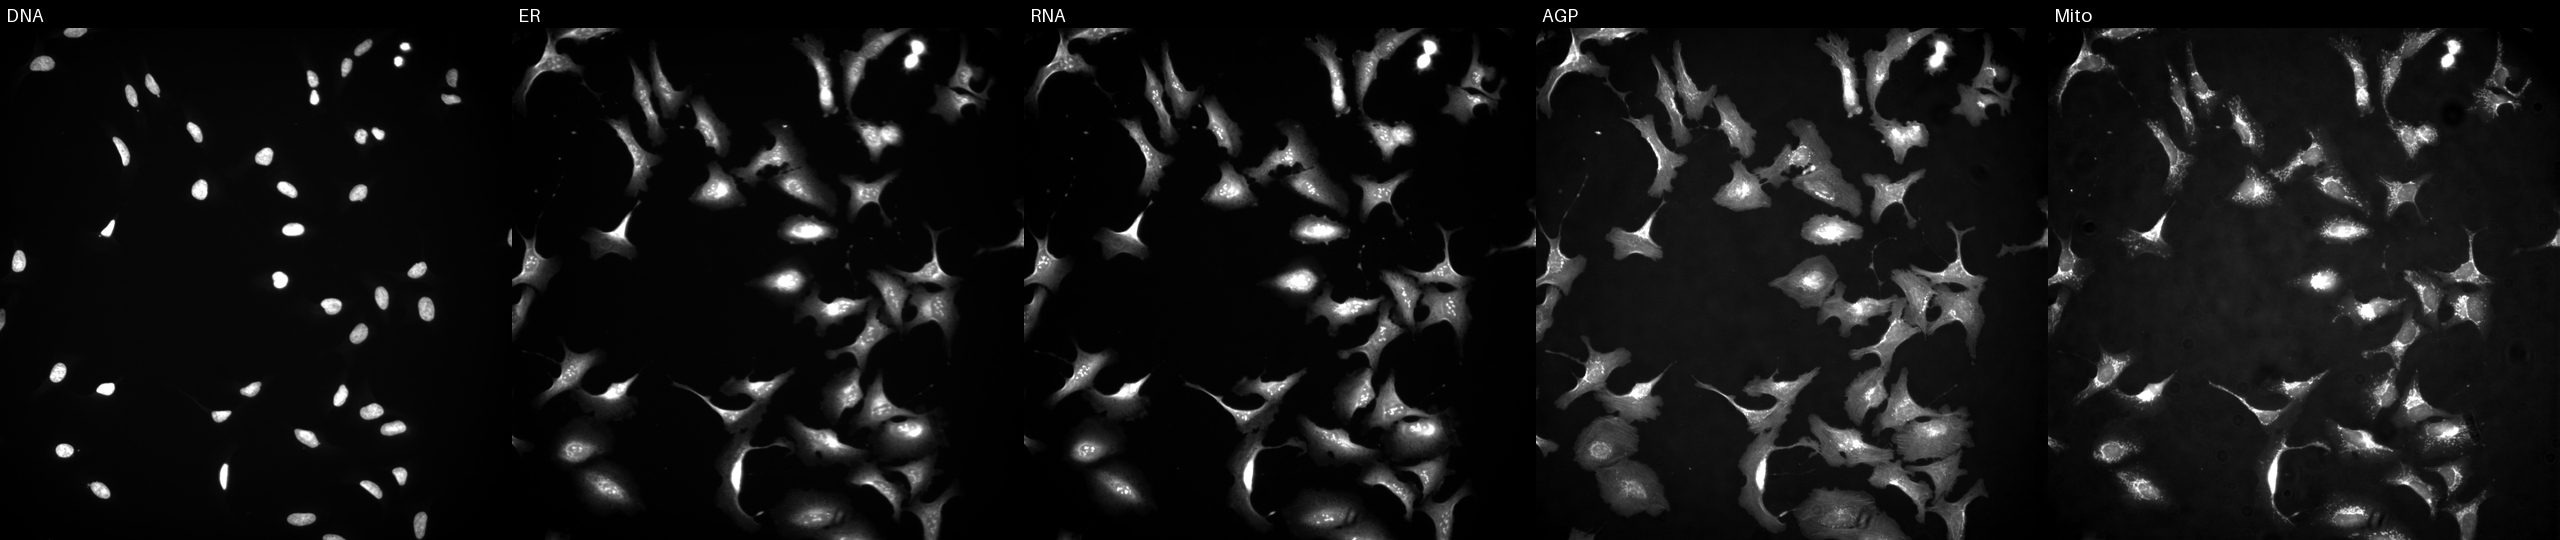
High-content fluorescence microscopy (Cell Painting). Cell line: U2OS. Perturbation: with H2AC18 overexpressed (ORF) (JUMP id JCP2022_914624). From left to right: DNA, ER, RNA, AGP, and Mito.